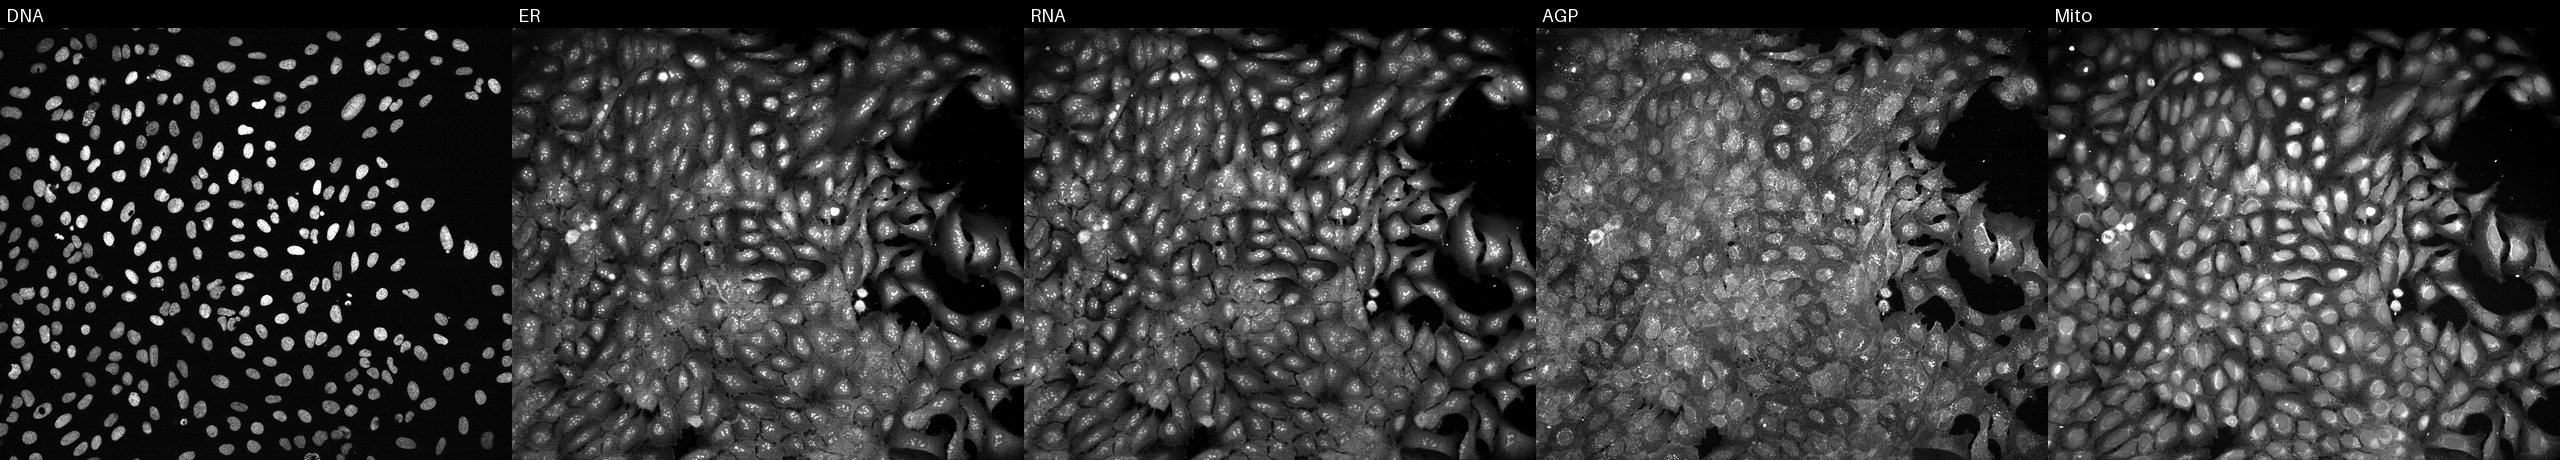
JUMP Cell Painting — CRISPR plate. U2OS cells following CRISPR knockout of SLC2A1 (JUMP id JCP2022_806483). From left to right: Hoechst 33342, concanavalin A, SYTO 14, phalloidin and WGA, MitoTracker. Source 13, plate CP-CC9-R1-01, well M09.